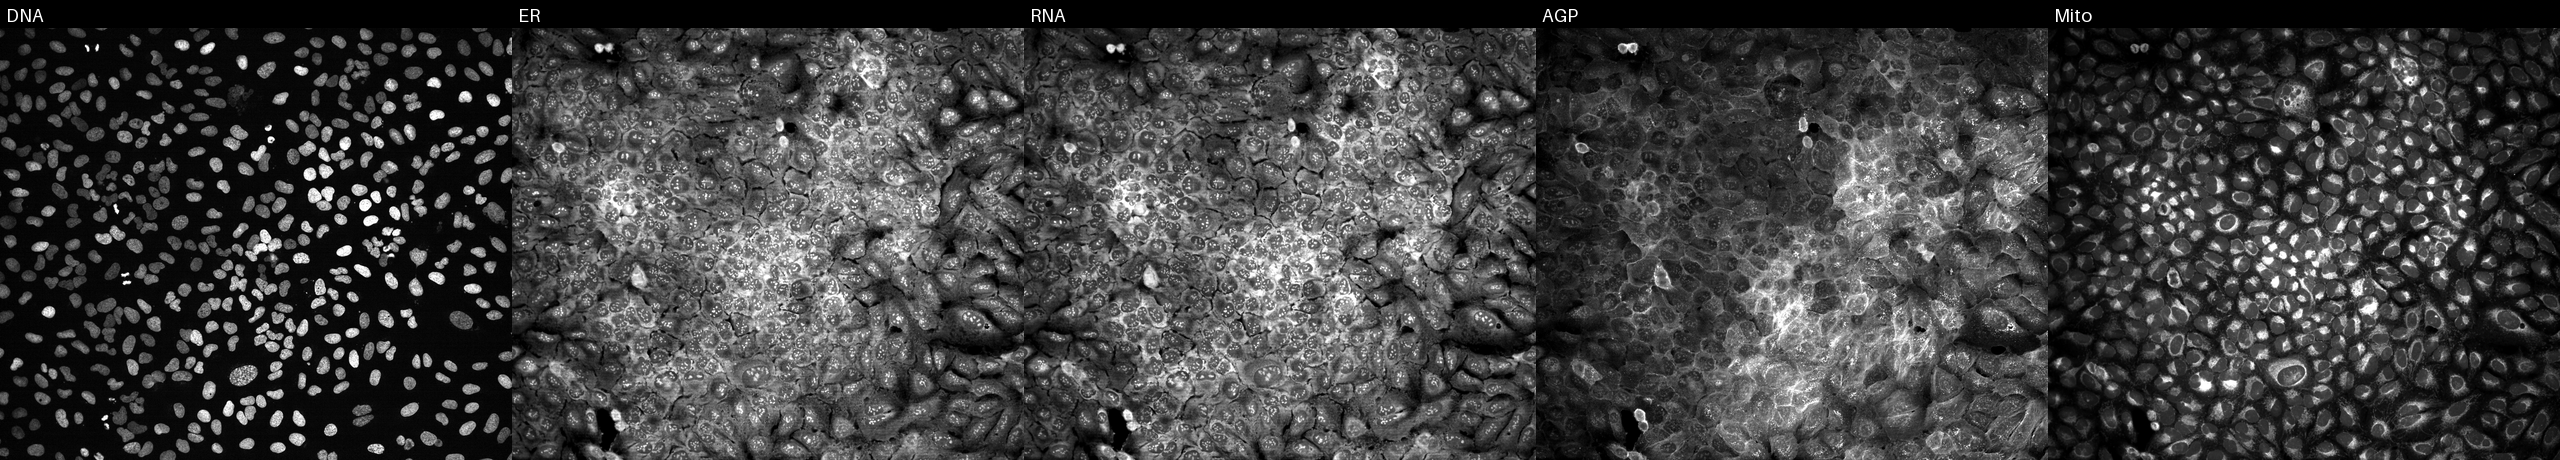
This image strip shows the five Cell Painting channels for a single field of U2OS cells CRISPR-edited to disrupt SHH. Panels show, left to right, Hoechst 33342, concanavalin A, SYTO 14, phalloidin and WGA, MitoTracker. Source 13, plate CP-CC9-R6-19, well E15.